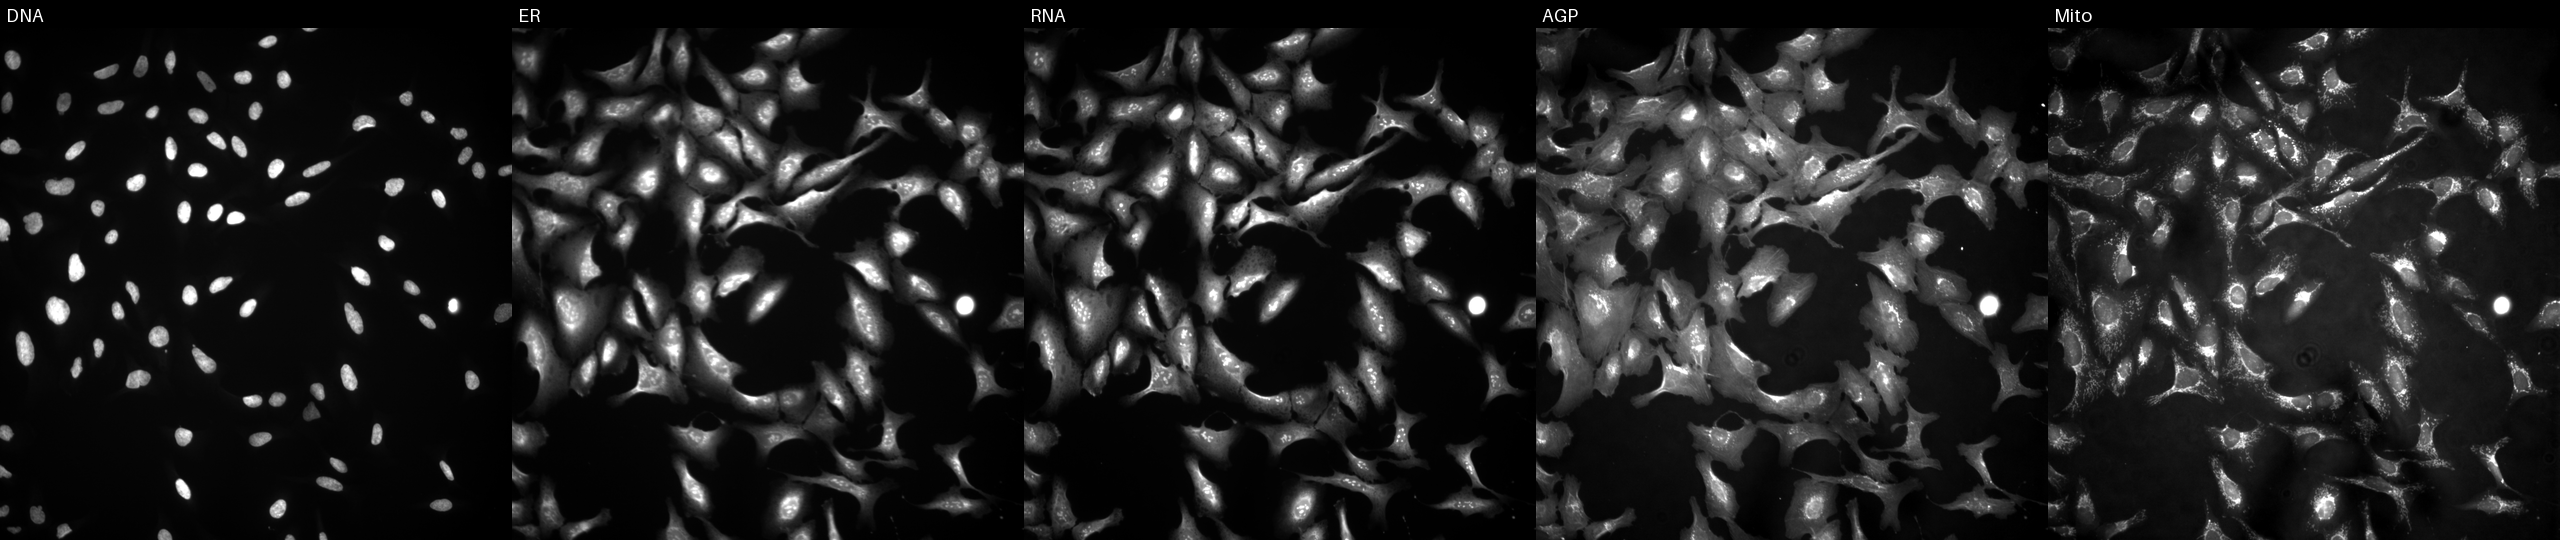
High-content fluorescence microscopy (Cell Painting). Cell line: U2OS. Perturbation: transduced with an ORF construct for DTNB. Panels show, left to right, Hoechst 33342, concanavalin A, SYTO 14, phalloidin and WGA, MitoTracker.